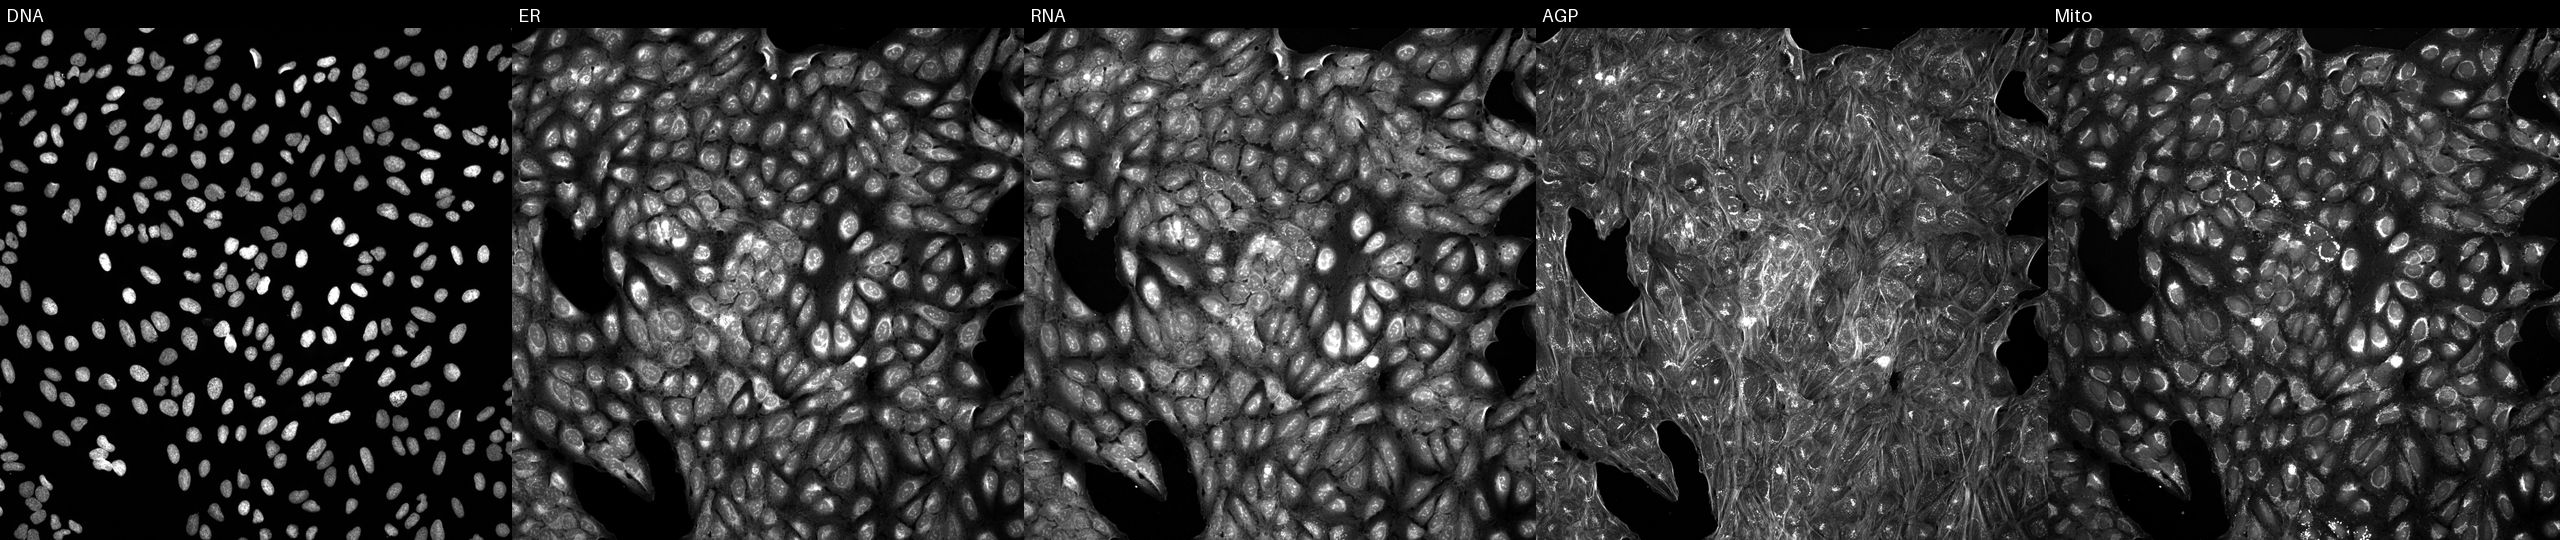
JUMP Cell Painting — TARGET2 plate. U2OS cells treated with a small-molecule compound (InChIKey NGTDJJKTGRNNAU-UHFFFAOYSA-N). From left to right: Hoechst 33342, concanavalin A, SYTO 14, phalloidin and WGA, MitoTracker. Source 5, plate ACPJUM032, well J16.